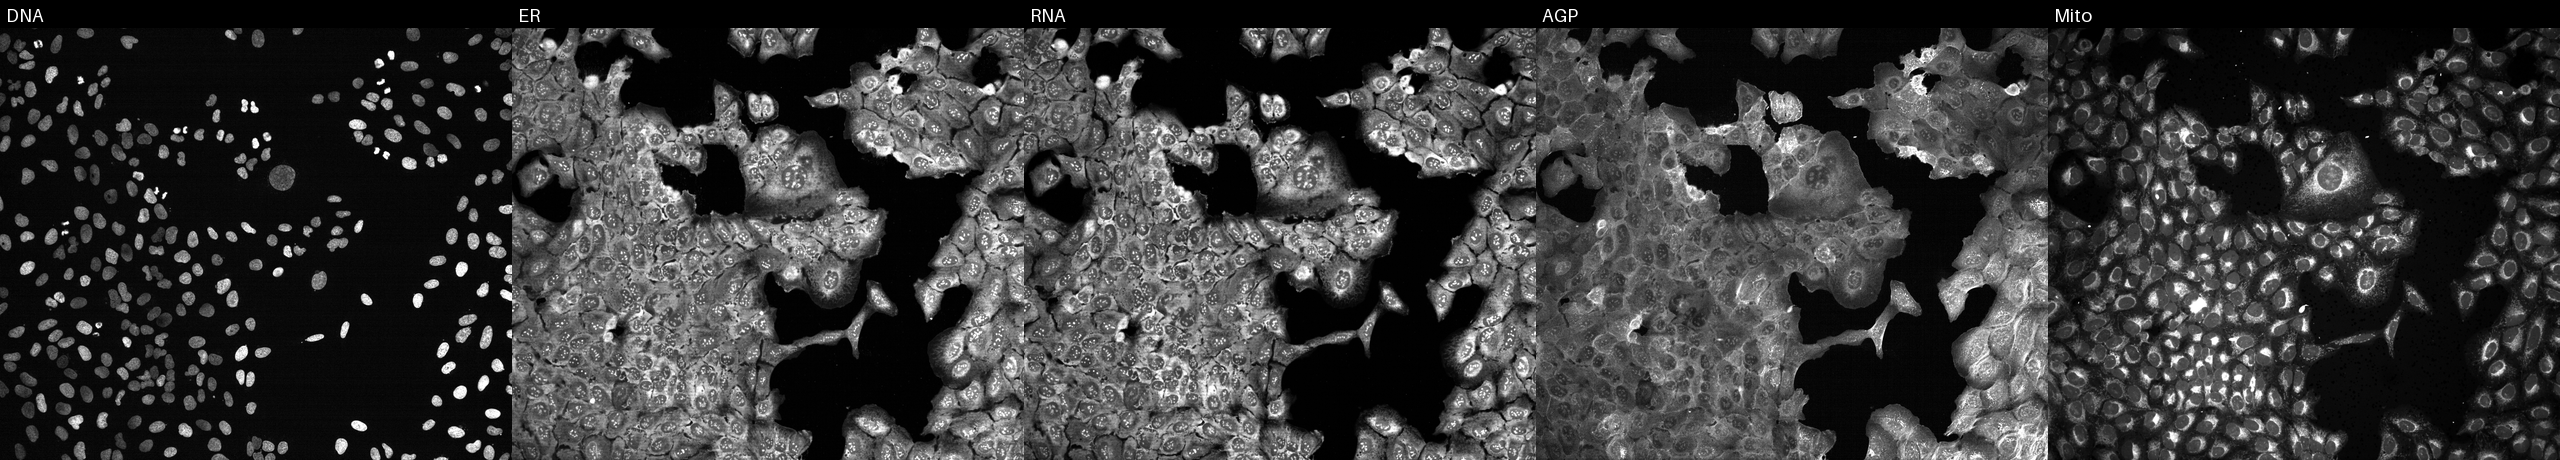
From left to right: DNA (nuclei); ER (endoplasmic reticulum); RNA (nucleoli and cytoplasmic RNA); AGP (actin cytoskeleton, Golgi, and plasma membrane); Mito (mitochondria). U2OS osteosarcoma cells CRISPR-edited to disrupt ABCC2 (JUMP id JCP2022_800044). Cell Painting assay, JUMP-CP dataset. Source 13, plate CP-CC9-R2-01, well E07.